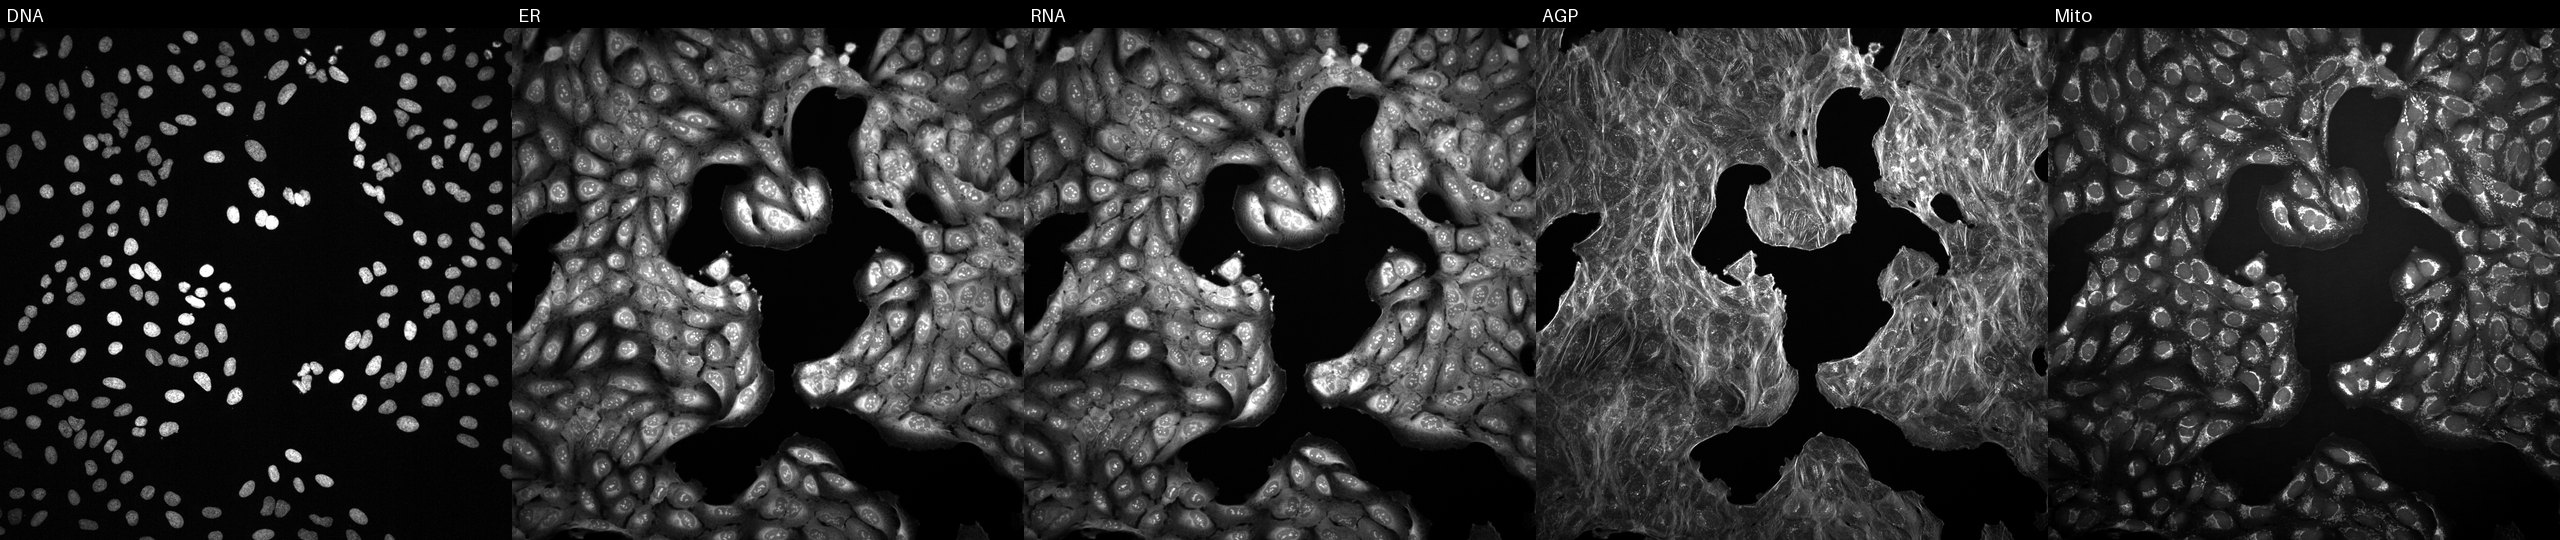
High-content fluorescence microscopy (Cell Painting). Cell line: U2OS. Perturbation: treated with DMSO vehicle only (negative control). From left to right: DNA (nuclei); ER (endoplasmic reticulum); RNA (nucleoli and cytoplasmic RNA); AGP (actin cytoskeleton, Golgi, and plasma membrane); Mito (mitochondria).